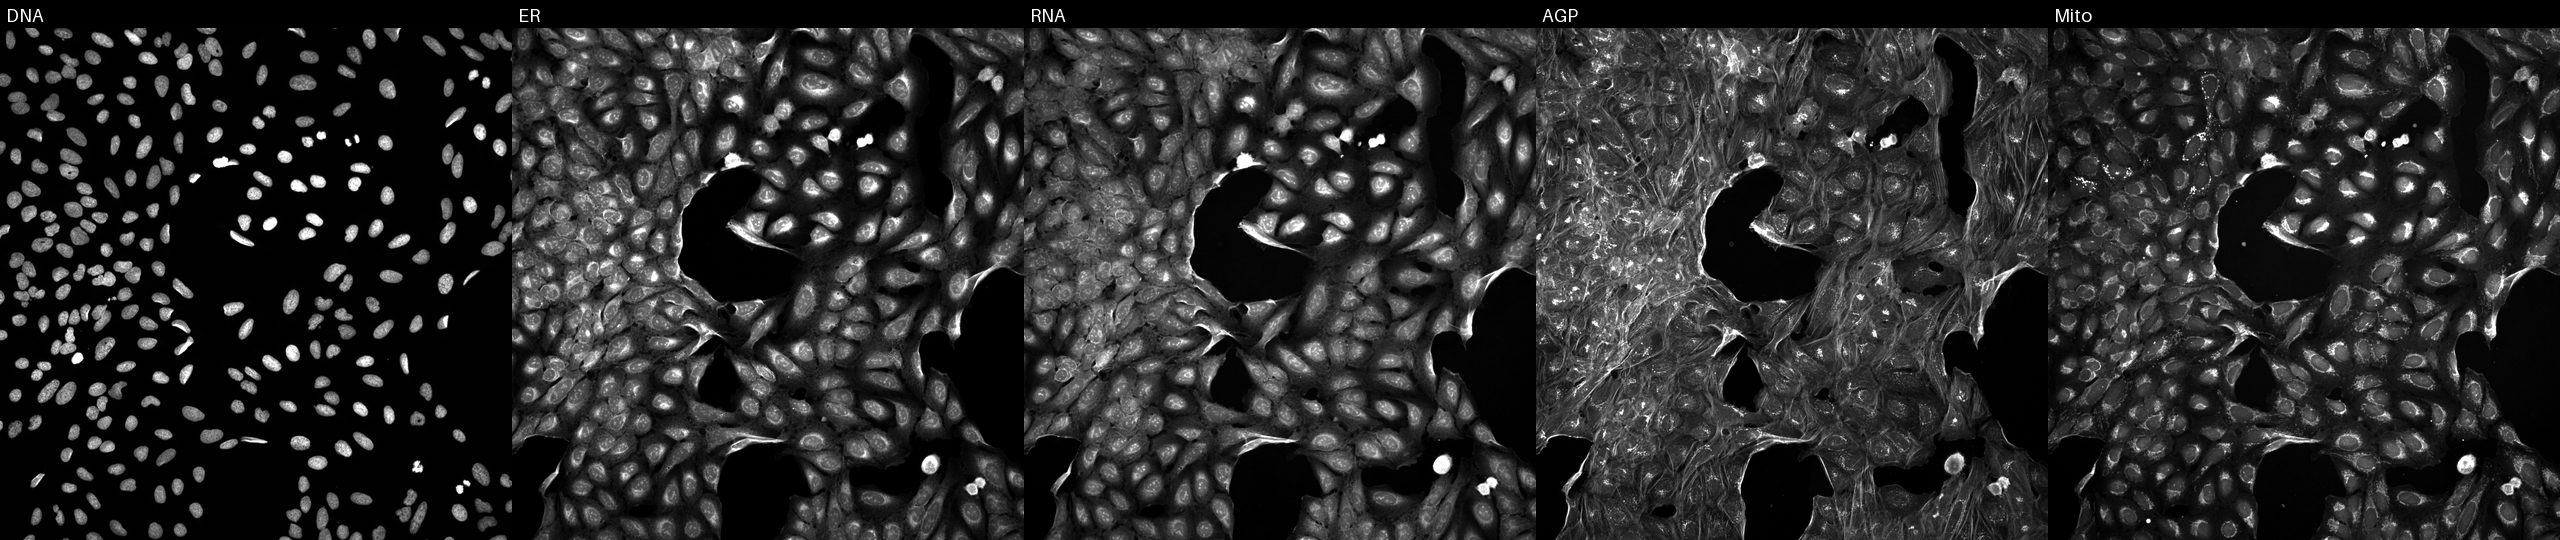
Panels show, left to right, DNA, ER, RNA, AGP, and Mito. U2OS osteosarcoma cells exposed to a small-molecule compound (JUMP id JCP2022_046239). Cell Painting assay, JUMP-CP dataset.